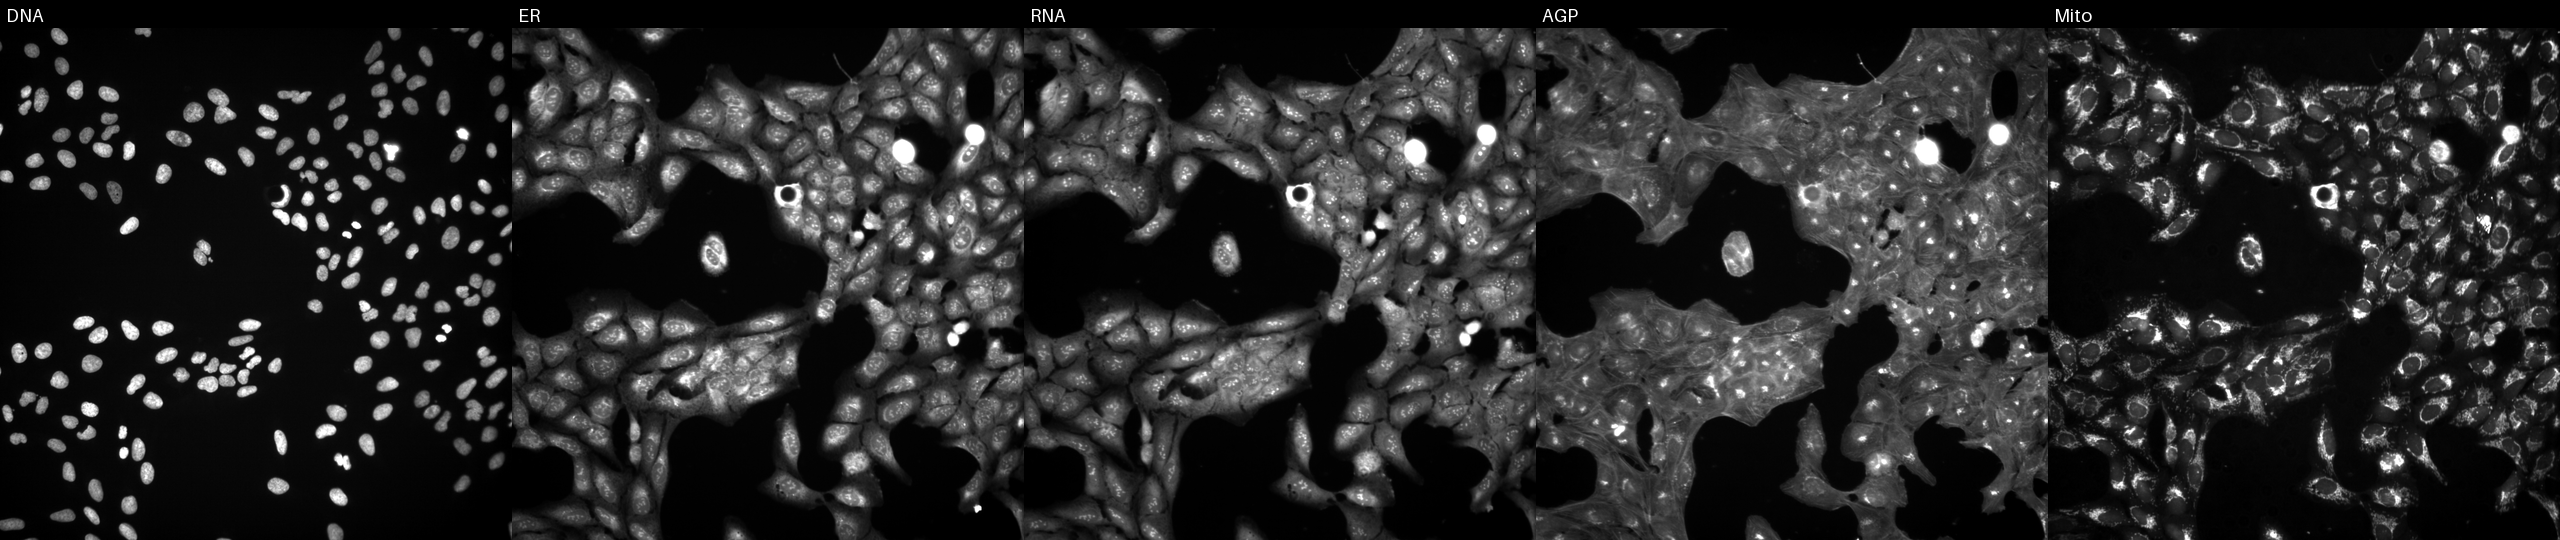
JUMP Cell Painting — COMPOUND plate. U2OS cells untreated (empty-well control). The five panels, left to right, show DNA (nuclei); ER (endoplasmic reticulum); RNA (nucleoli and cytoplasmic RNA); AGP (actin cytoskeleton, Golgi, and plasma membrane); Mito (mitochondria).